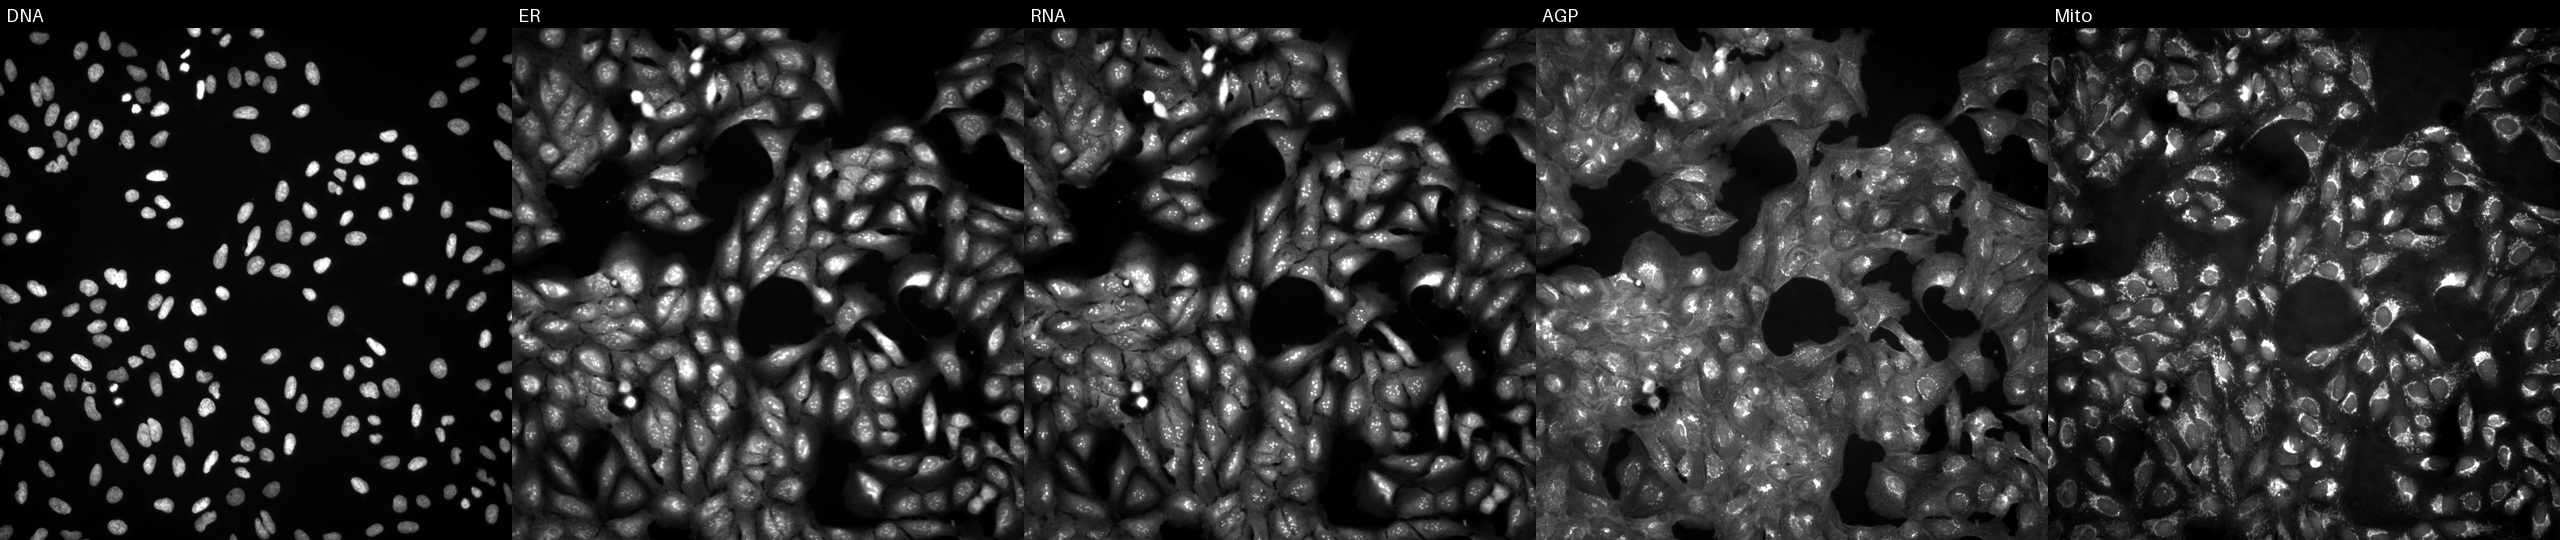
High-content fluorescence microscopy (Cell Painting). Cell line: U2OS. Perturbation: in an empty control well (no perturbation) (JUMP id JCP2022_999999). The five panels, left to right, show DNA, ER, RNA, AGP, and Mito.